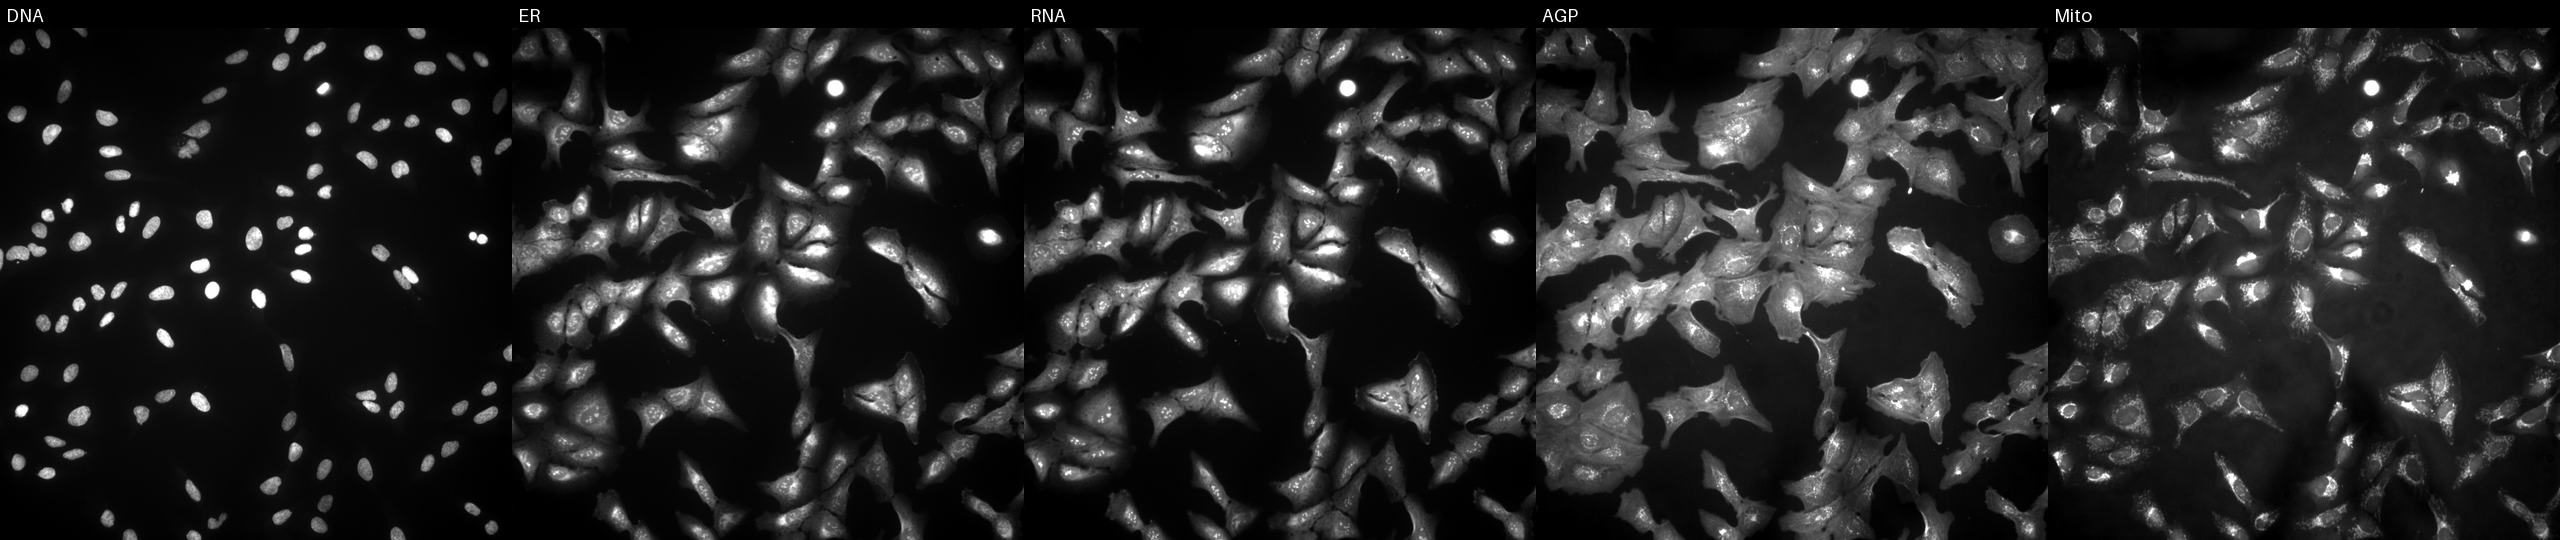
JUMP Cell Painting — ORF plate. U2OS cells with MIEF2 overexpressed (ORF). Channels (left→right): DNA (nuclei); ER (endoplasmic reticulum); RNA (nucleoli and cytoplasmic RNA); AGP (actin cytoskeleton, Golgi, and plasma membrane); Mito (mitochondria).